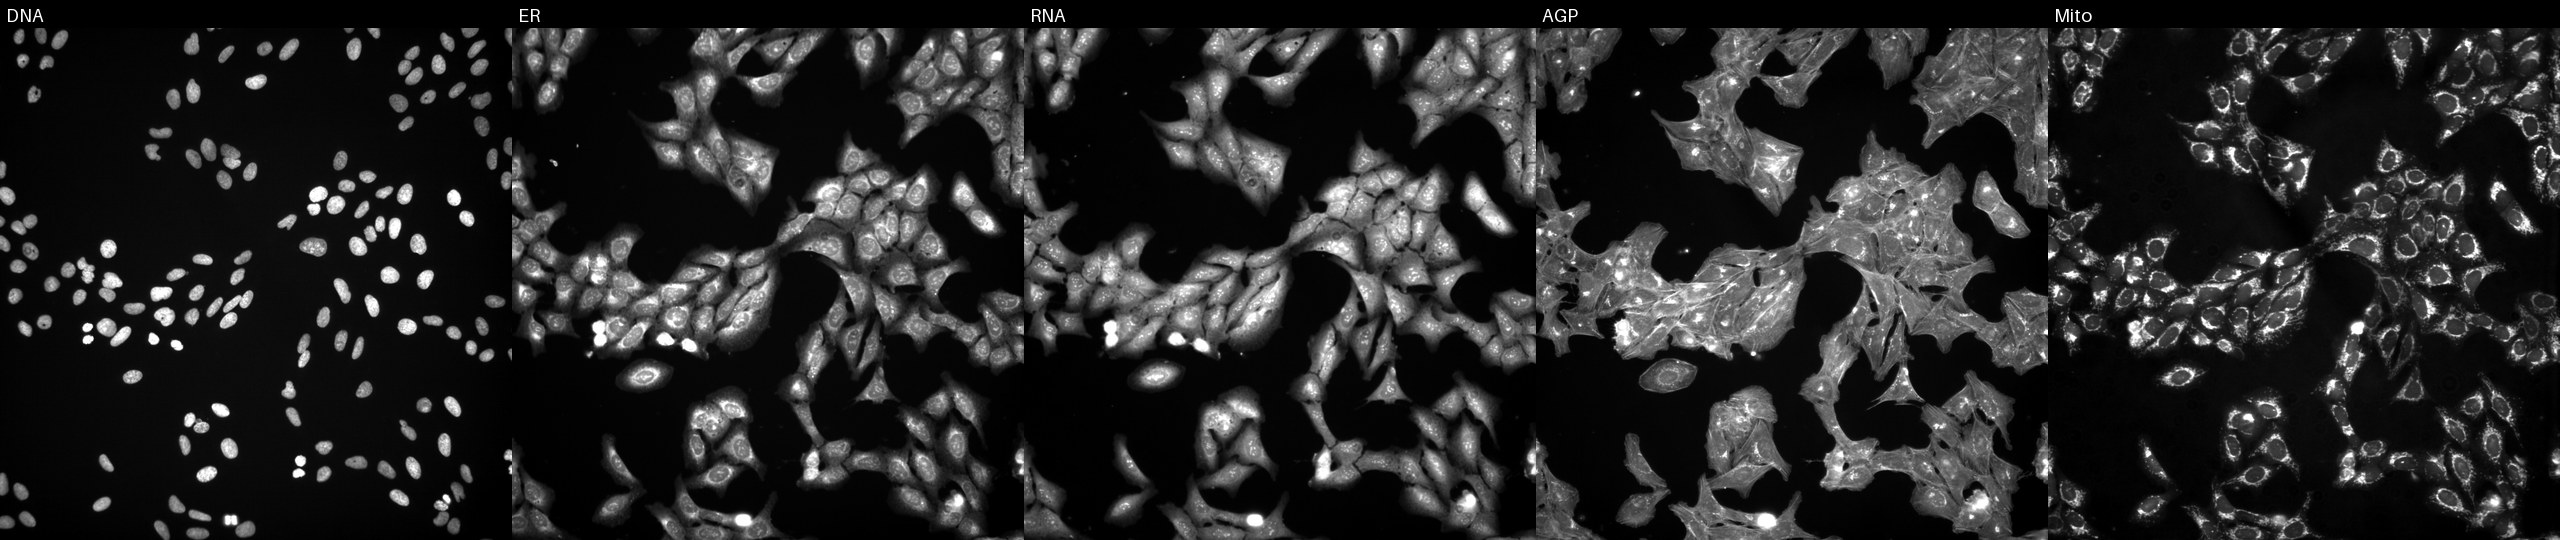
This image strip shows the five Cell Painting channels for a single field of U2OS cells exposed to a small-molecule compound (InChIKey AFJRDFWMXUECEW-UHFFFAOYSA-N). The five panels, left to right, show DNA (nuclei); ER (endoplasmic reticulum); RNA (nucleoli and cytoplasmic RNA); AGP (actin cytoskeleton, Golgi, and plasma membrane); Mito (mitochondria).